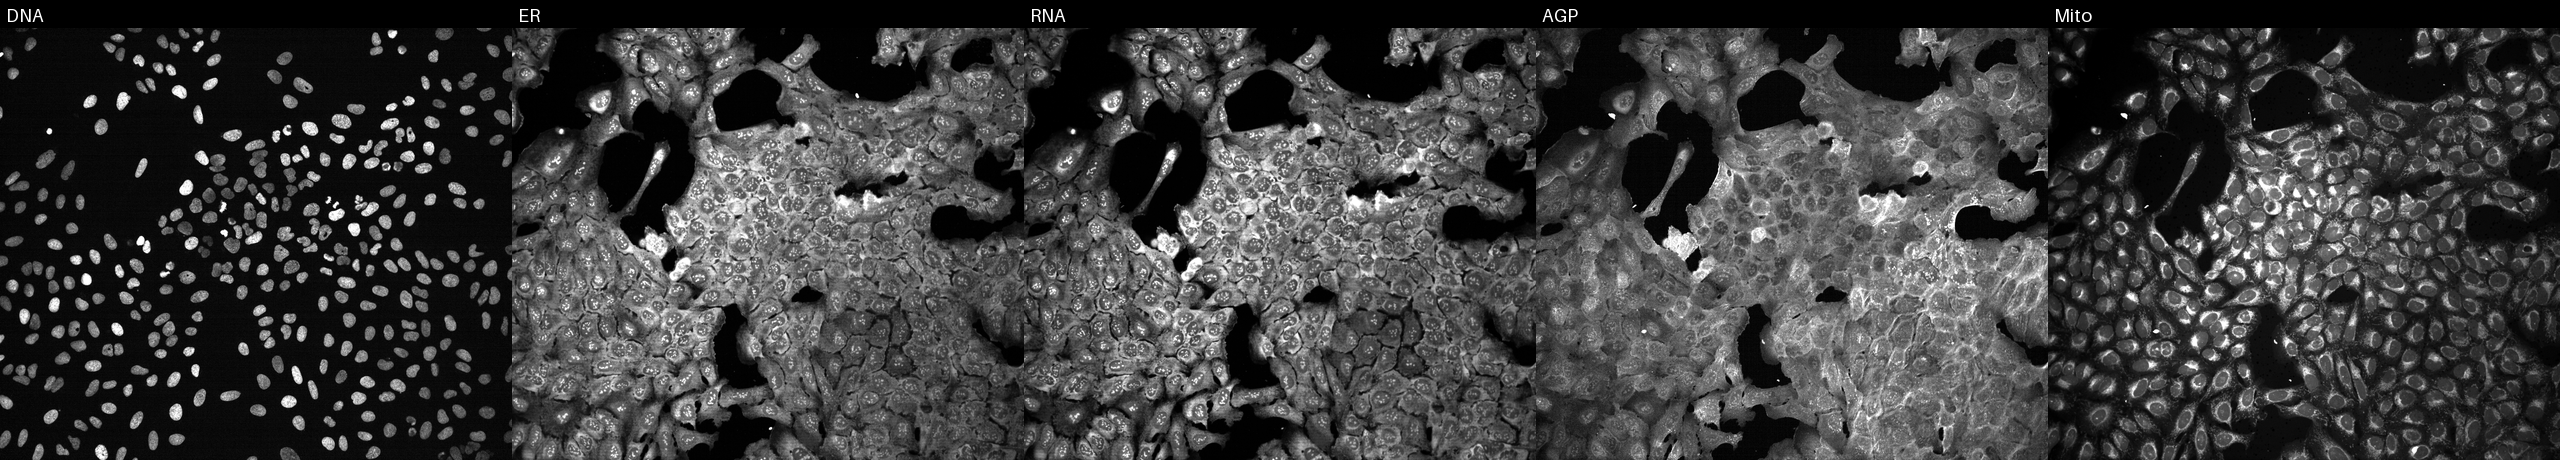
From left to right: Hoechst 33342, concanavalin A, SYTO 14, phalloidin and WGA, MitoTracker. U2OS osteosarcoma cells with a non-targeting CRISPR guide (negative control) (JUMP id JCP2022_800002). Cell Painting assay, JUMP-CP dataset.